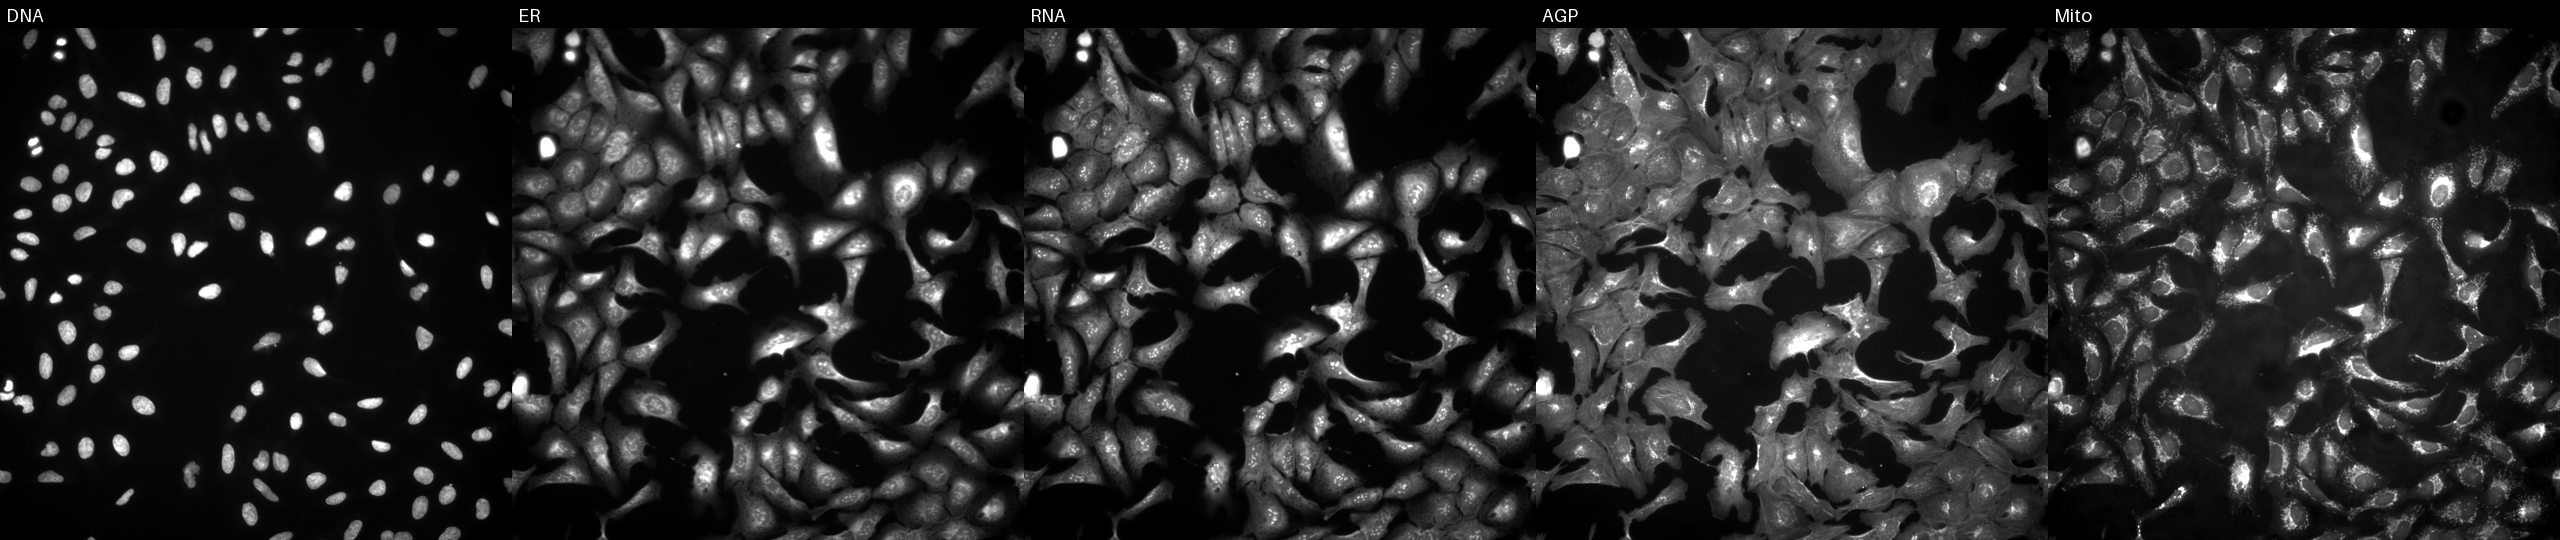
Five-channel Cell Painting image of U2OS cells transduced with an ORF construct for PLA2G4D (JUMP id JCP2022_912588). From left to right: DNA (nuclei); ER (endoplasmic reticulum); RNA (nucleoli and cytoplasmic RNA); AGP (actin cytoskeleton, Golgi, and plasma membrane); Mito (mitochondria). Source 4, plate BR00123509, well B10.